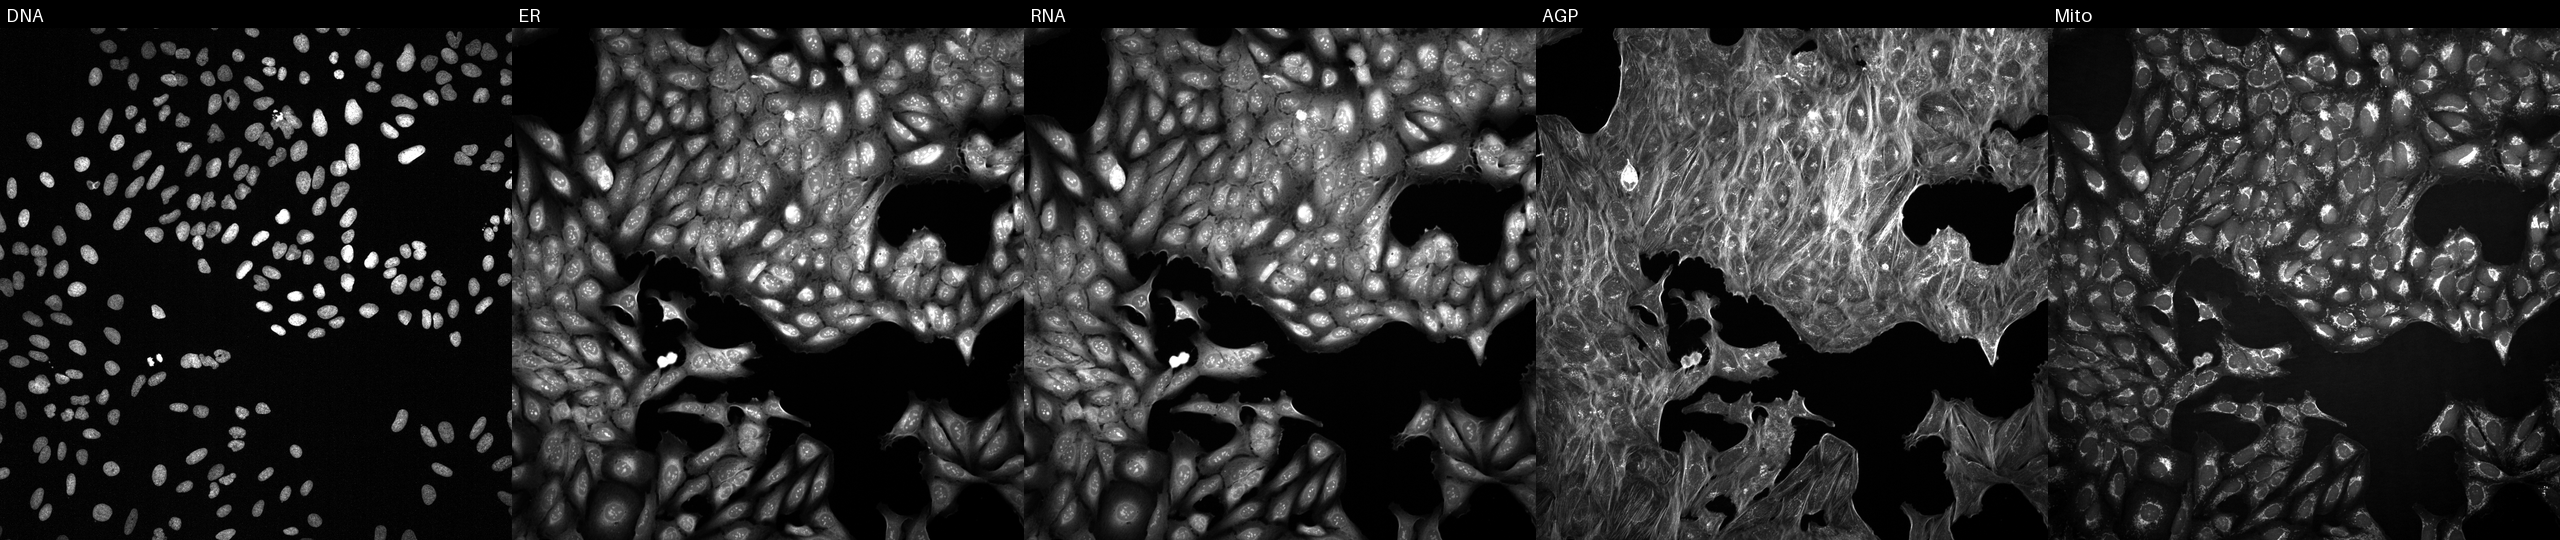
High-content fluorescence microscopy (Cell Painting). Cell line: U2OS. Perturbation: exposed to a small-molecule compound (InChIKey GFWAFRYBMAVJBN-UHFFFAOYSA-N) [SMILES: O=C1c2ccccc2C(=O)C12OC(c1ccc(I)cc1)c1c2c(O)n(C2CCCCC2)c1O]. Panels show, left to right, DNA (nuclei); ER (endoplasmic reticulum); RNA (nucleoli and cytoplasmic RNA); AGP (actin cytoskeleton, Golgi, and plasma membrane); Mito (mitochondria). Source 2, plate 1053601756, well O04.